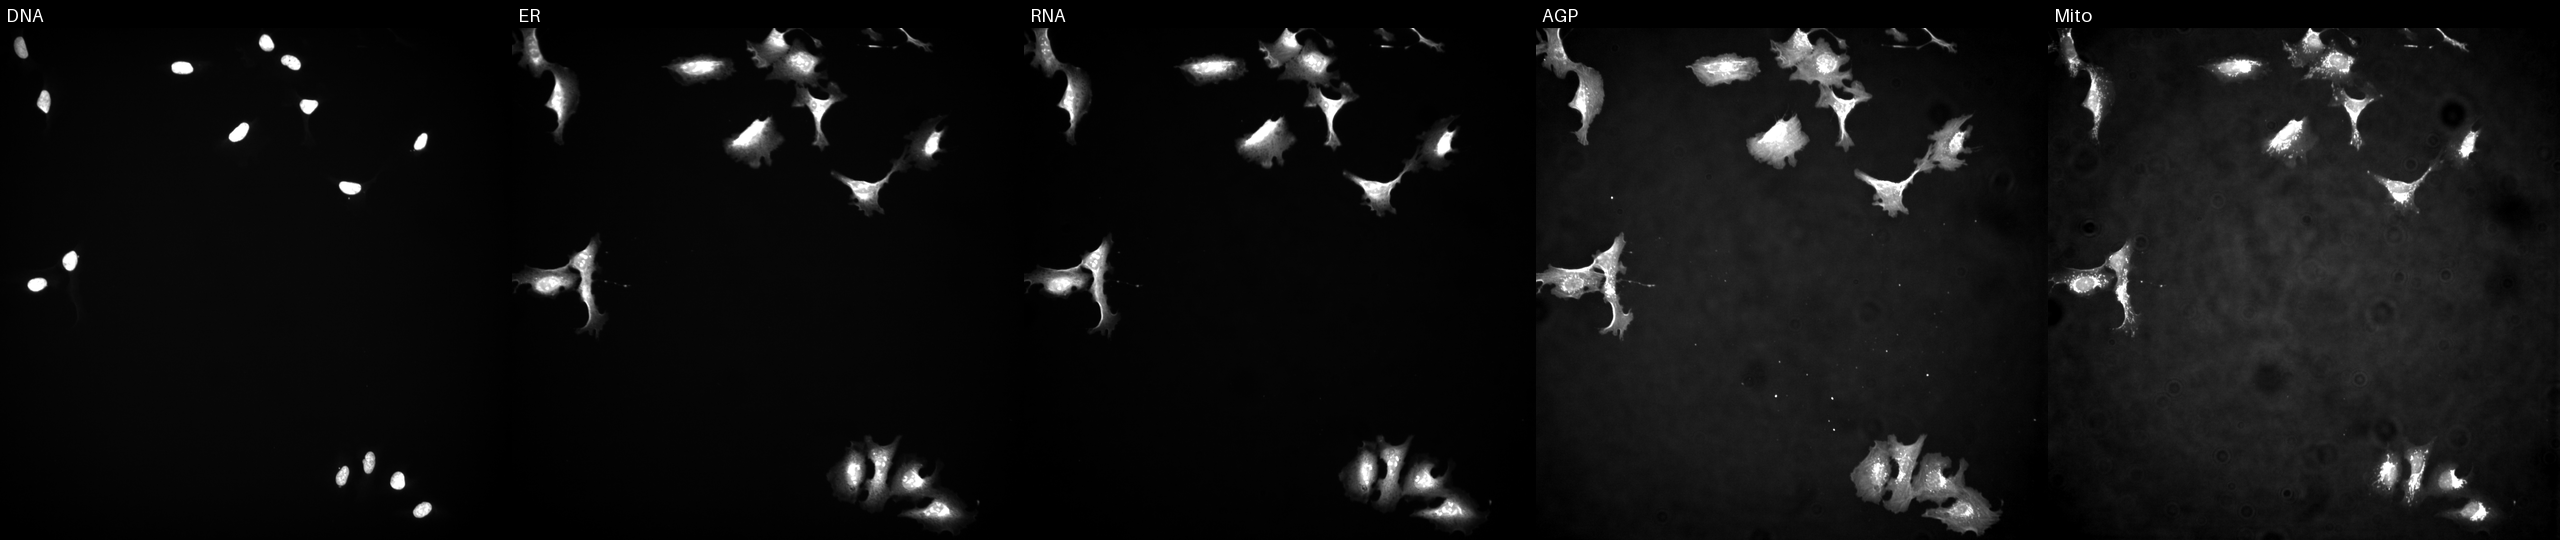
Panels show, left to right, Hoechst 33342, concanavalin A, SYTO 14, phalloidin and WGA, MitoTracker. U2OS osteosarcoma cells overexpressing FASTKD5 via ORF transduction. Cell Painting assay, JUMP-CP dataset.